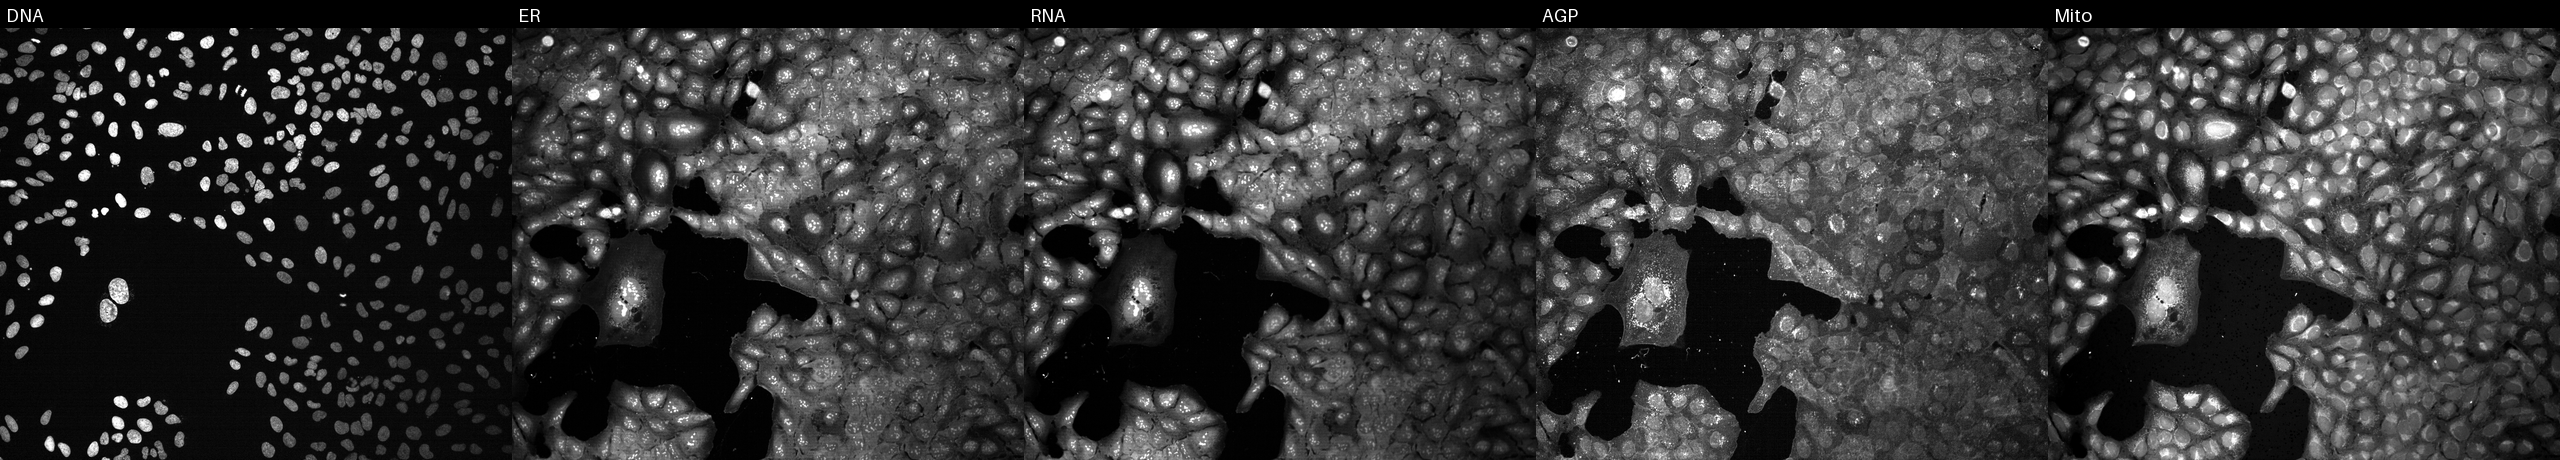
Five-channel Cell Painting image of U2OS cells CRISPR-edited to disrupt CHST13. Channels (left→right): Hoechst 33342, concanavalin A, SYTO 14, phalloidin and WGA, MitoTracker. Source 13, plate CP-CC9-R1-02, well K22.